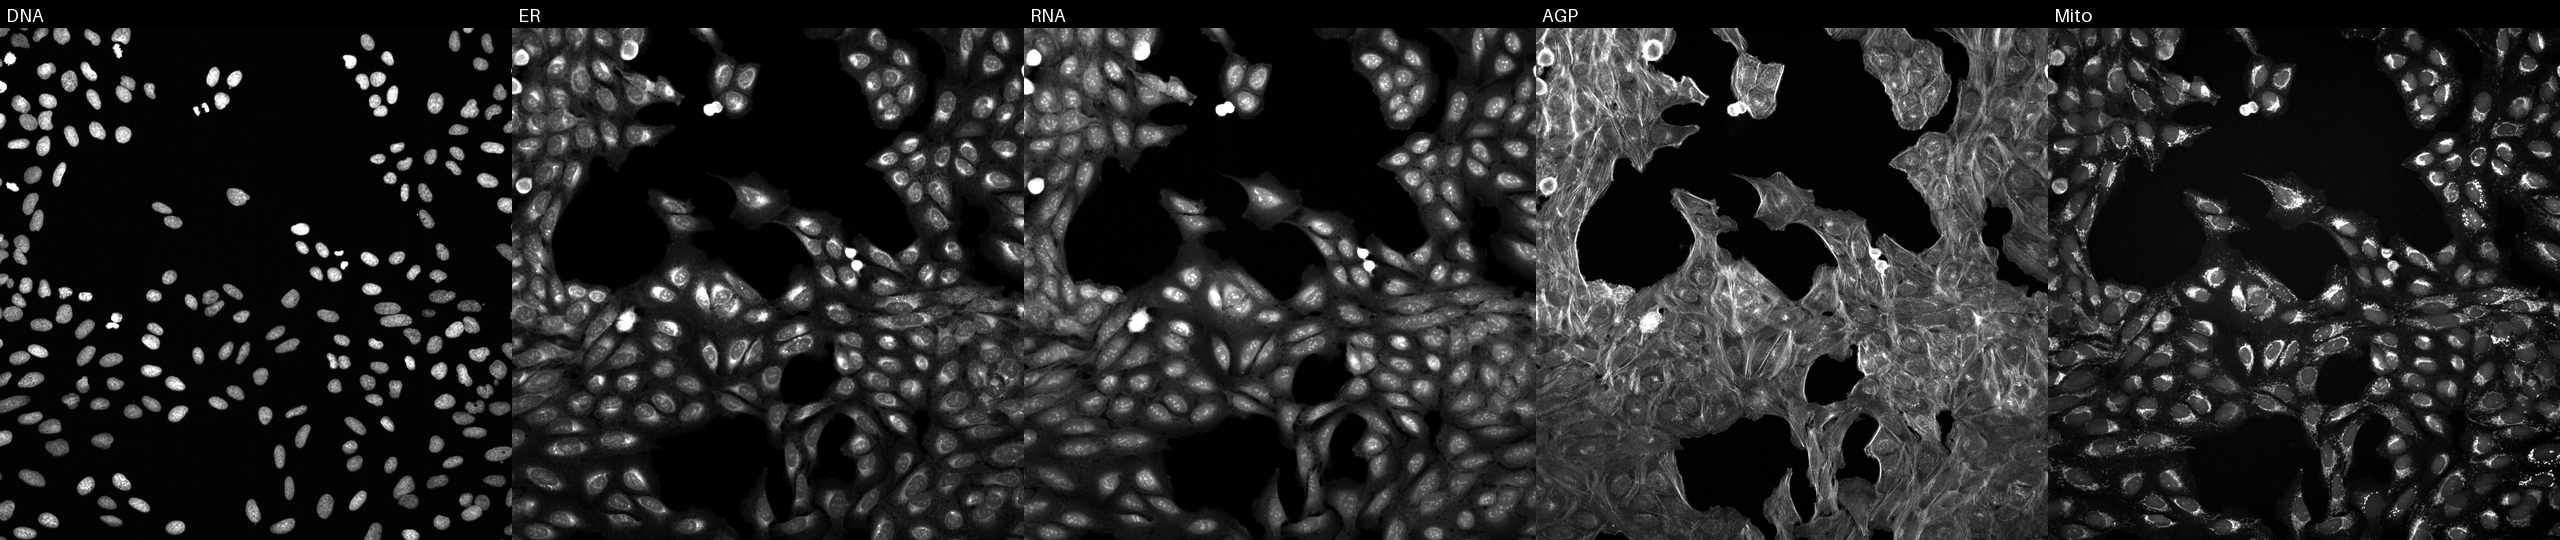
This image strip shows the five Cell Painting channels for a single field of U2OS cells exposed to the positive-control compound TC-S-7004. Channels (left→right): Hoechst 33342, concanavalin A, SYTO 14, phalloidin and WGA, MitoTracker.